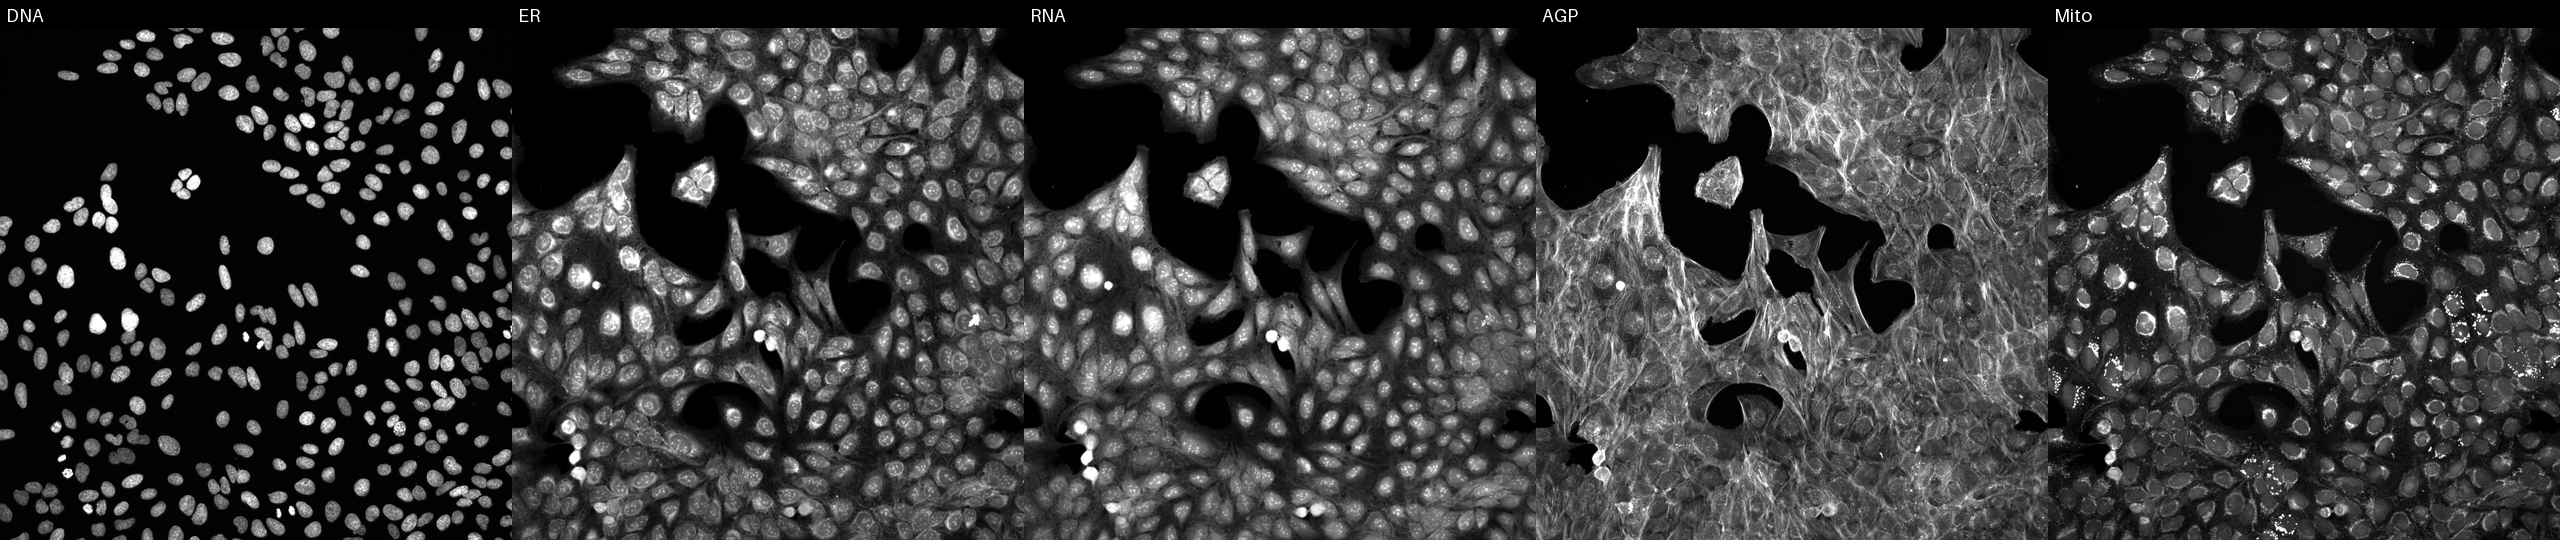
JUMP Cell Painting — TARGET2 plate. U2OS cells exposed to the positive-control compound LY2109761 (JUMP id JCP2022_035095). Panels show, left to right, Hoechst 33342, concanavalin A, SYTO 14, phalloidin and WGA, MitoTracker.